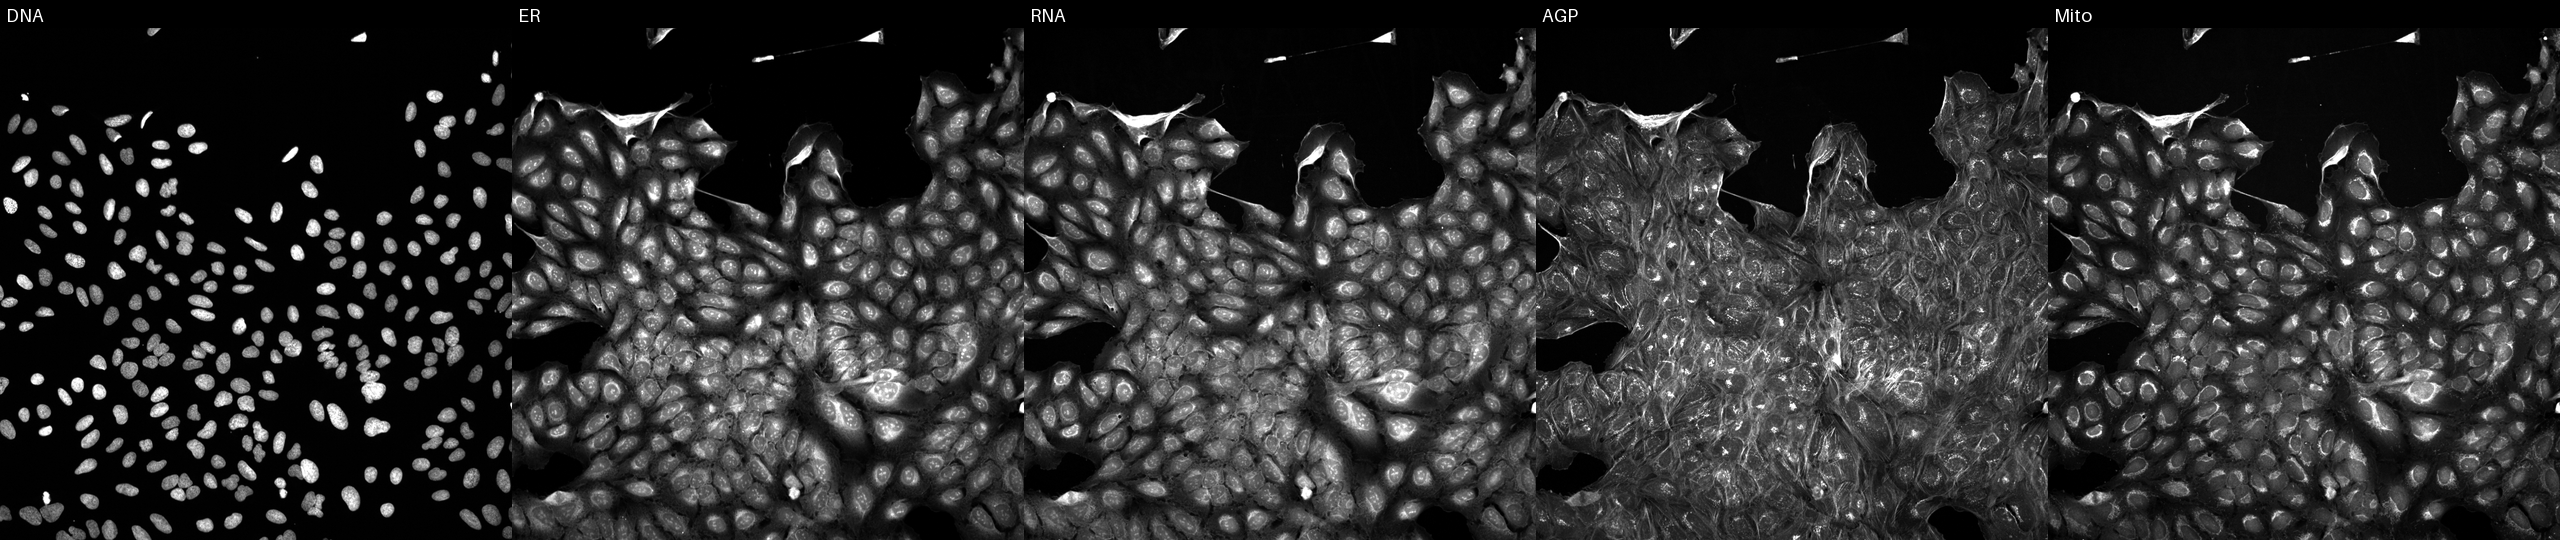
The five panels, left to right, show DNA, ER, RNA, AGP, and Mito. U2OS osteosarcoma cells exposed to a small-molecule compound (InChIKey FTGAEFFWJMAOKD-UHFFFAOYSA-N) (JUMP id JCP2022_022796). Cell Painting assay, JUMP-CP dataset. Source 5, plate APTJUM105, well A18.